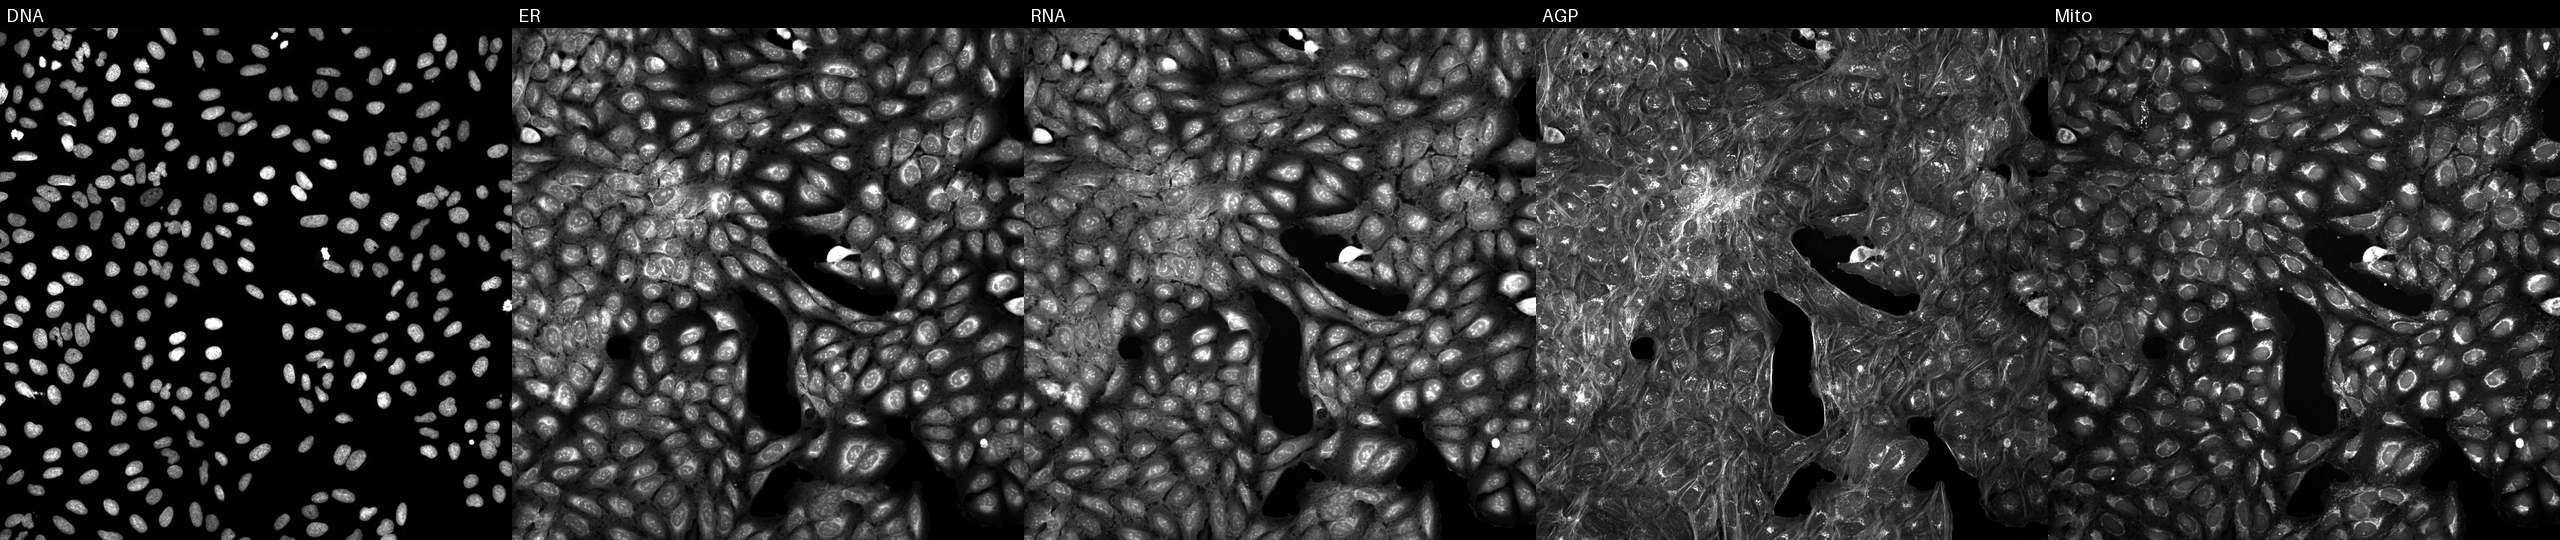
Five-channel Cell Painting image of U2OS cells exposed to DMSO alone as a negative control (JUMP id JCP2022_033924). From left to right: DNA, ER, RNA, AGP, and Mito.